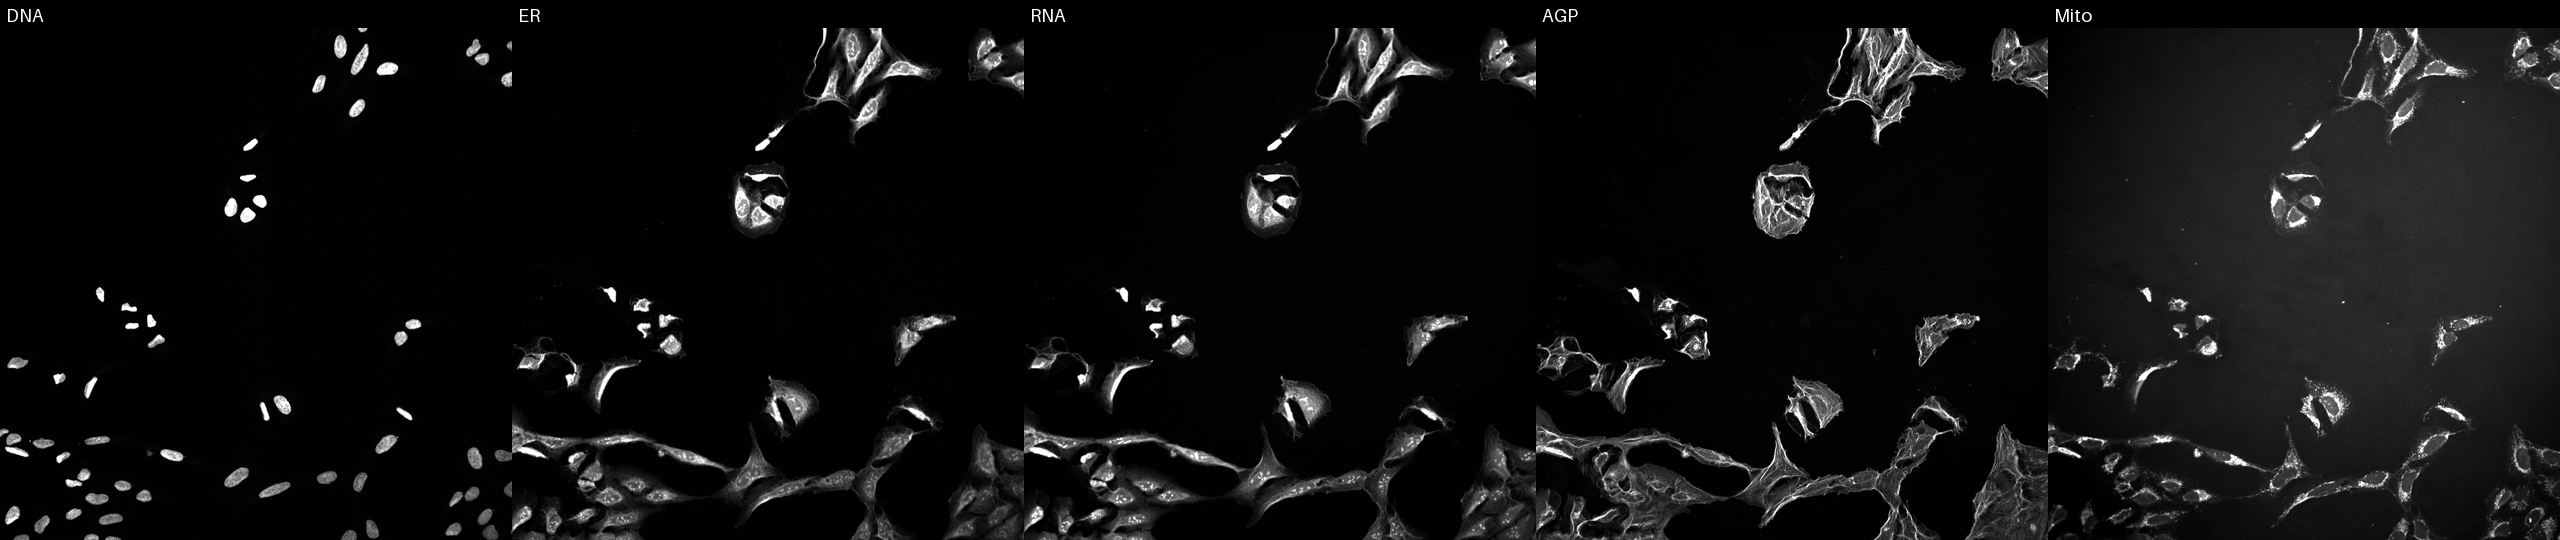
JUMP Cell Painting — TARGET2 plate. U2OS cells treated with a small-molecule compound (InChIKey NUIKTBLZSPQGCP-UHFFFAOYSA-N) (JUMP id JCP2022_061421). The five panels, left to right, show Hoechst 33342, concanavalin A, SYTO 14, phalloidin and WGA, MitoTracker.